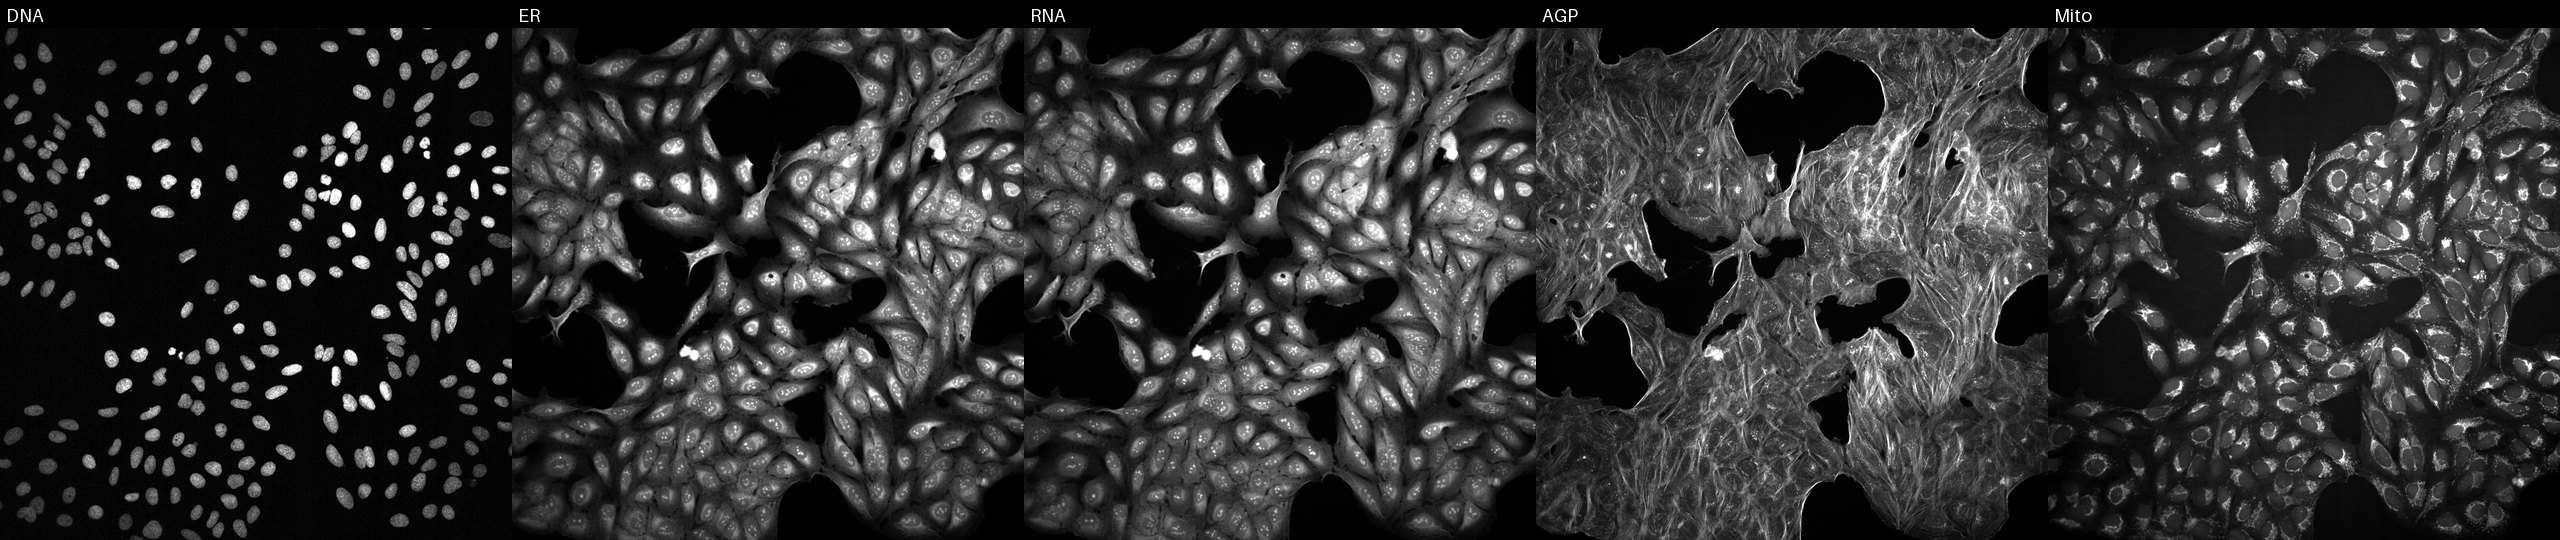
JUMP Cell Painting — TARGET2 plate. U2OS cells exposed to a small-molecule compound (InChIKey NHXLMOGPVYXJNR-UHFFFAOYSA-N). From left to right: DNA, ER, RNA, AGP, and Mito. Source 2, plate 1053600674, well O24.